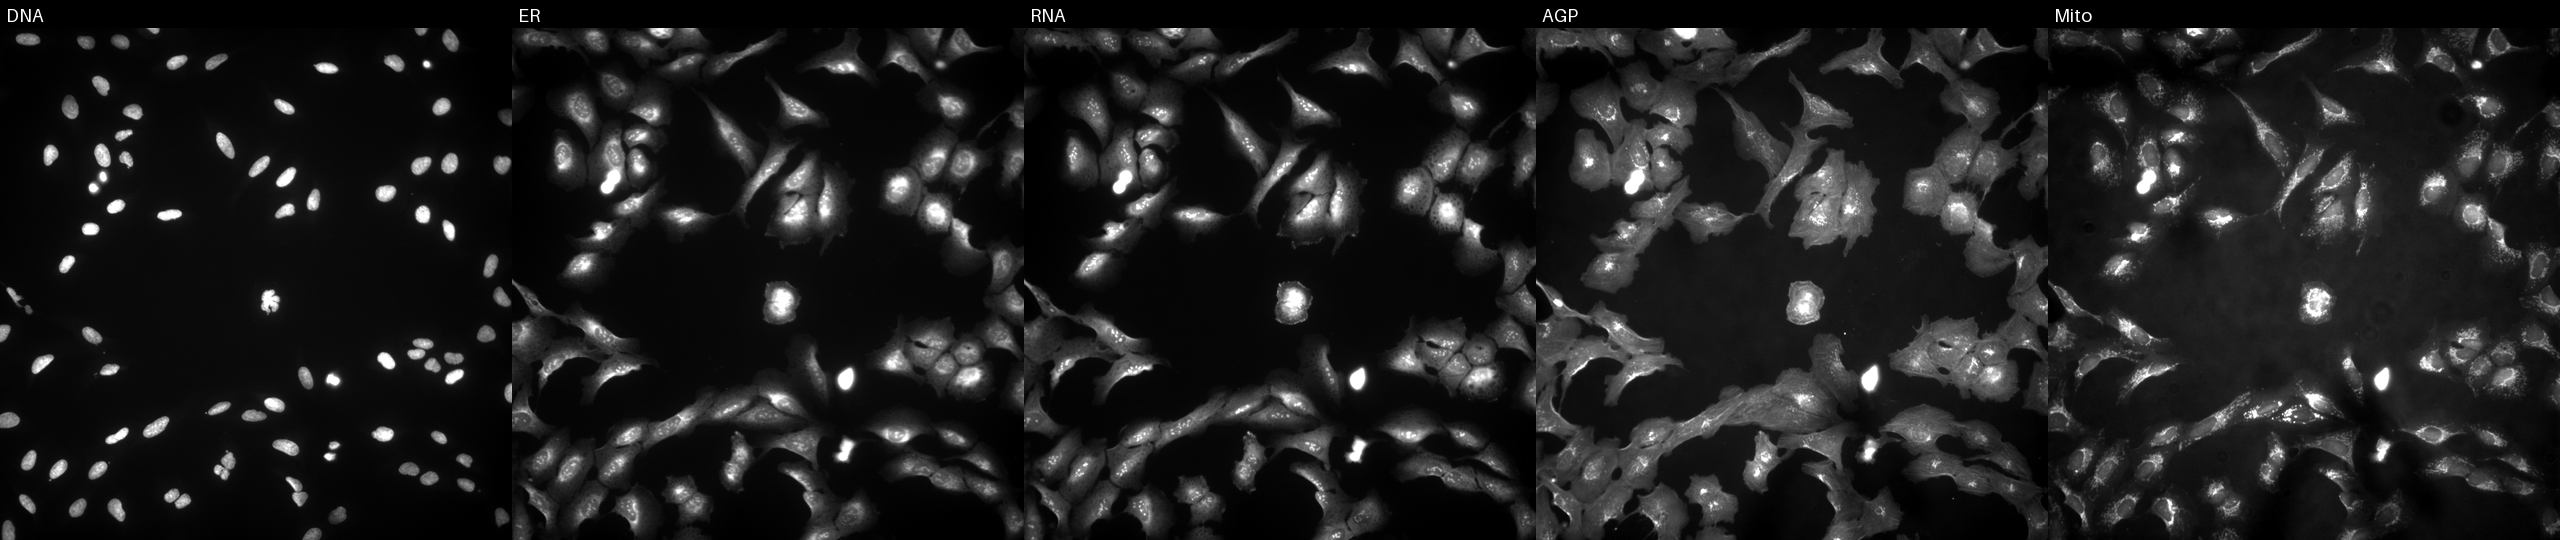
Five-channel Cell Painting image of U2OS cells transduced with an ORF construct for FUZ (JUMP id JCP2022_903922). From left to right: DNA, ER, RNA, AGP, and Mito.